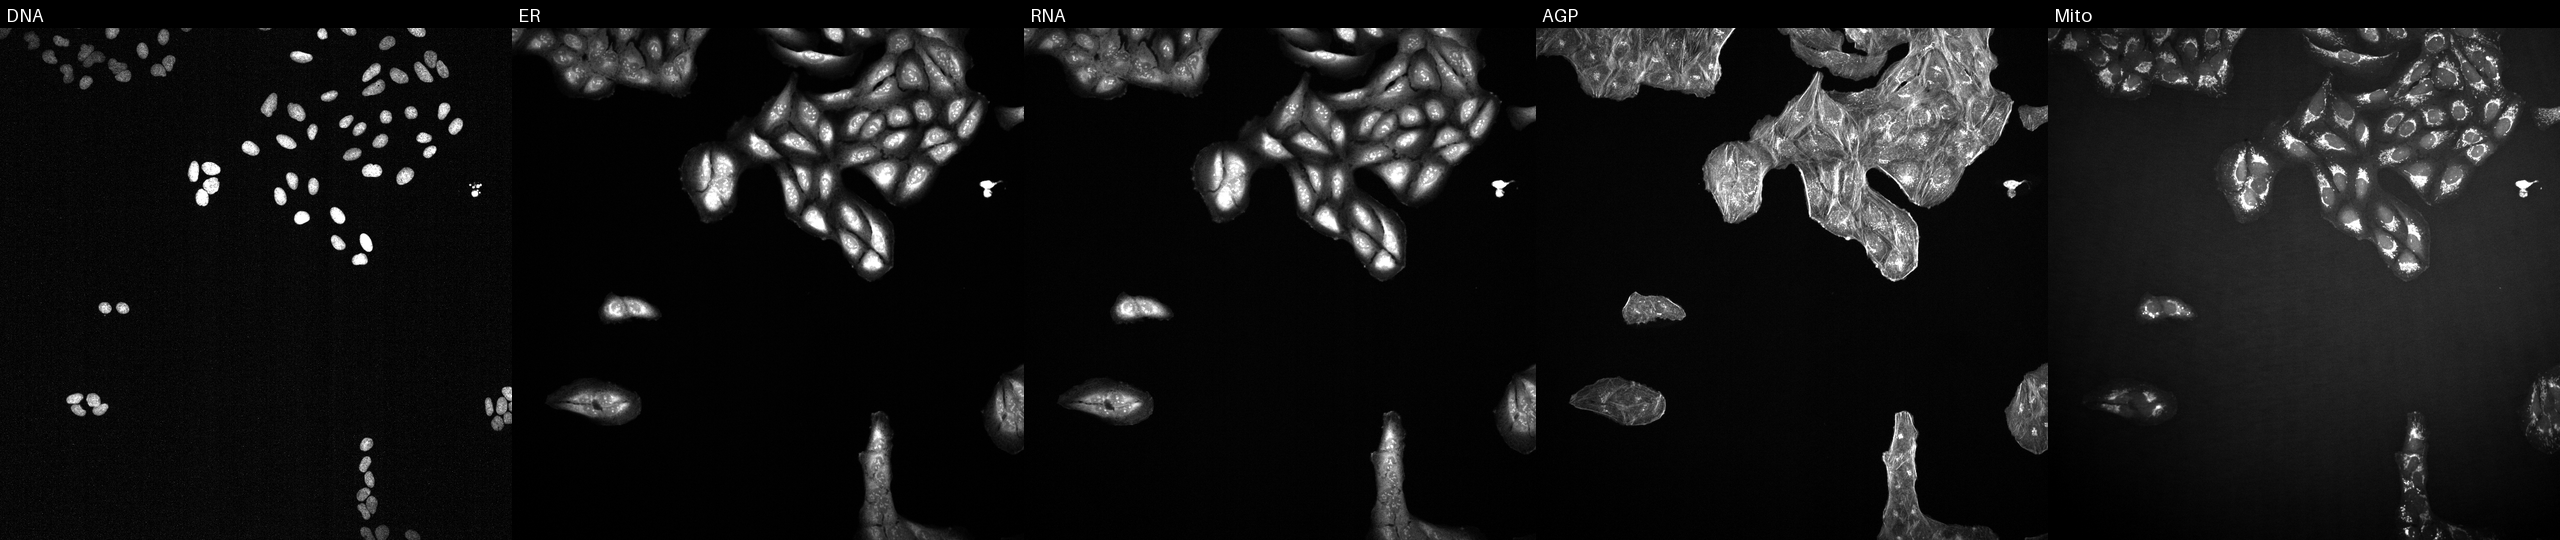
Five-channel Cell Painting image of U2OS cells exposed to a small-molecule compound. From left to right: Hoechst 33342, concanavalin A, SYTO 14, phalloidin and WGA, MitoTracker.